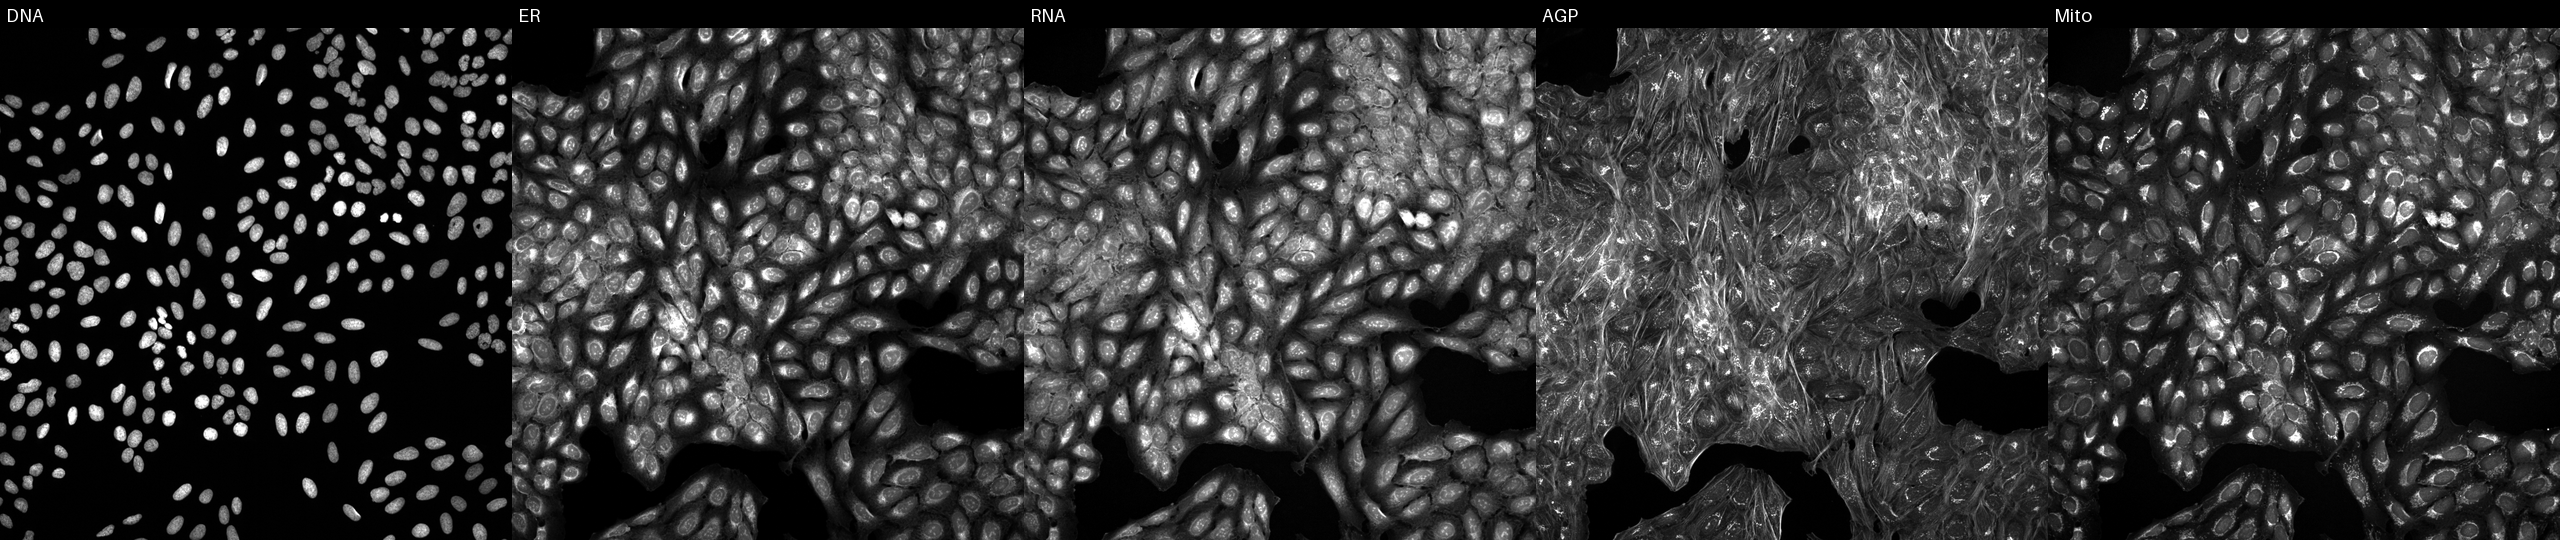
High-content fluorescence microscopy (Cell Painting). Cell line: U2OS. Perturbation: treated with a small-molecule compound (InChIKey LPAHKJMGDSJDRG-UHFFFAOYSA-N) [SMILES: CCCCC(NC(=O)C(Cc1cn(C(=O)OC)c2ccccc12)NC(=O)C(CC(C)(C)C)NC(=O)N1C(C)CCCC1C)C(=O)O]. Panels show, left to right, Hoechst 33342, concanavalin A, SYTO 14, phalloidin and WGA, MitoTracker.